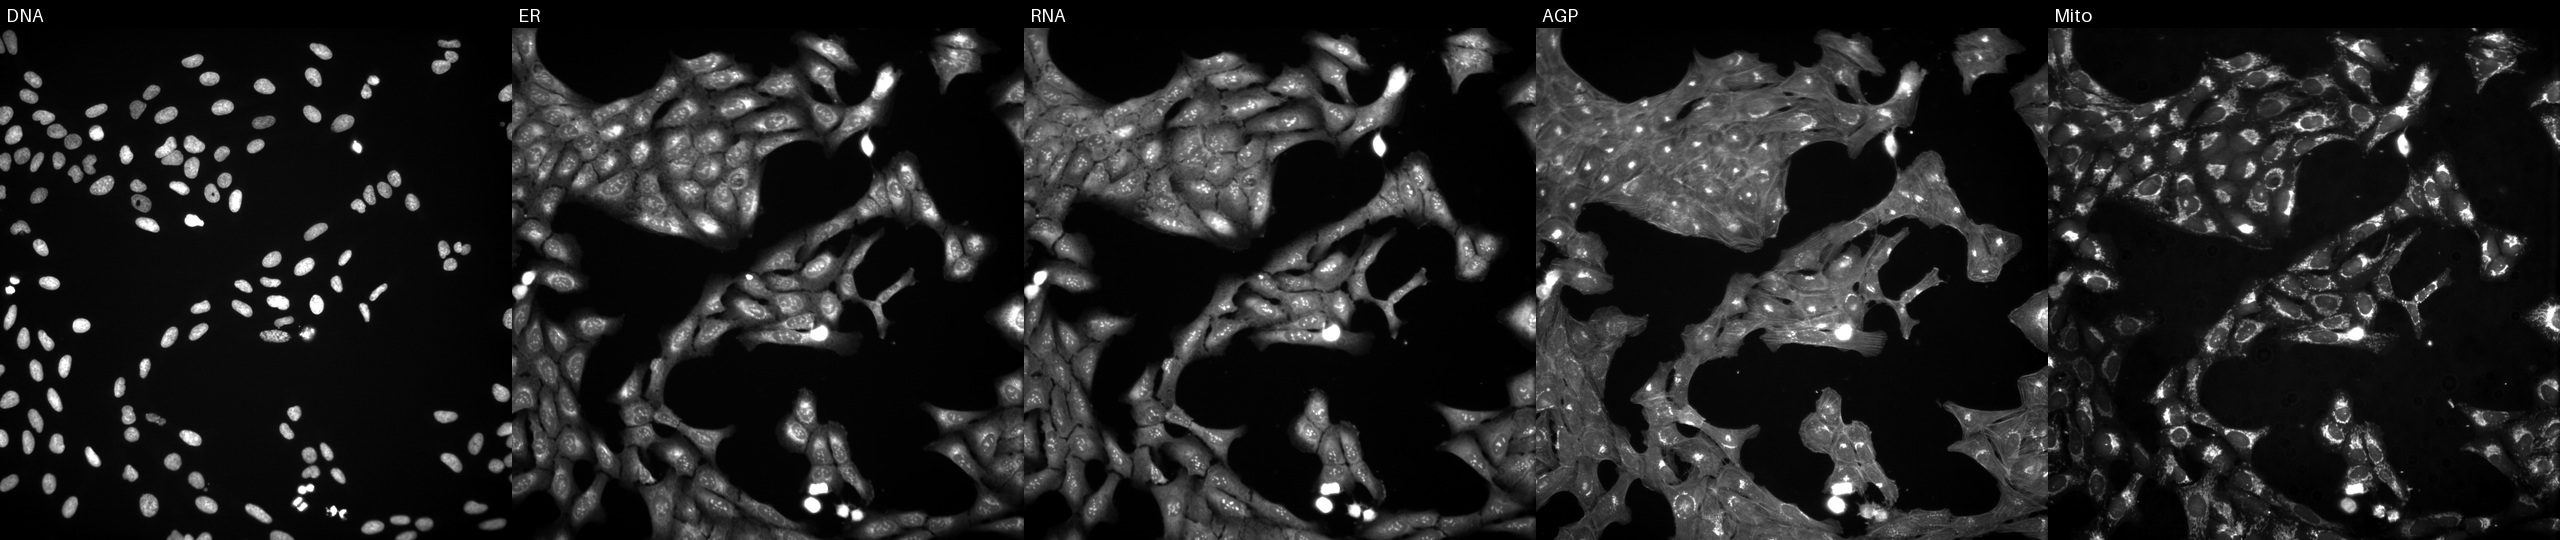
High-content fluorescence microscopy (Cell Painting). Cell line: U2OS. Perturbation: exposed to a small-molecule compound [SMILES: CN1CCCC1c1cccnc1]. Channels (left→right): DNA, ER, RNA, AGP, and Mito. Source 3, plate JCPQC052, well P02.